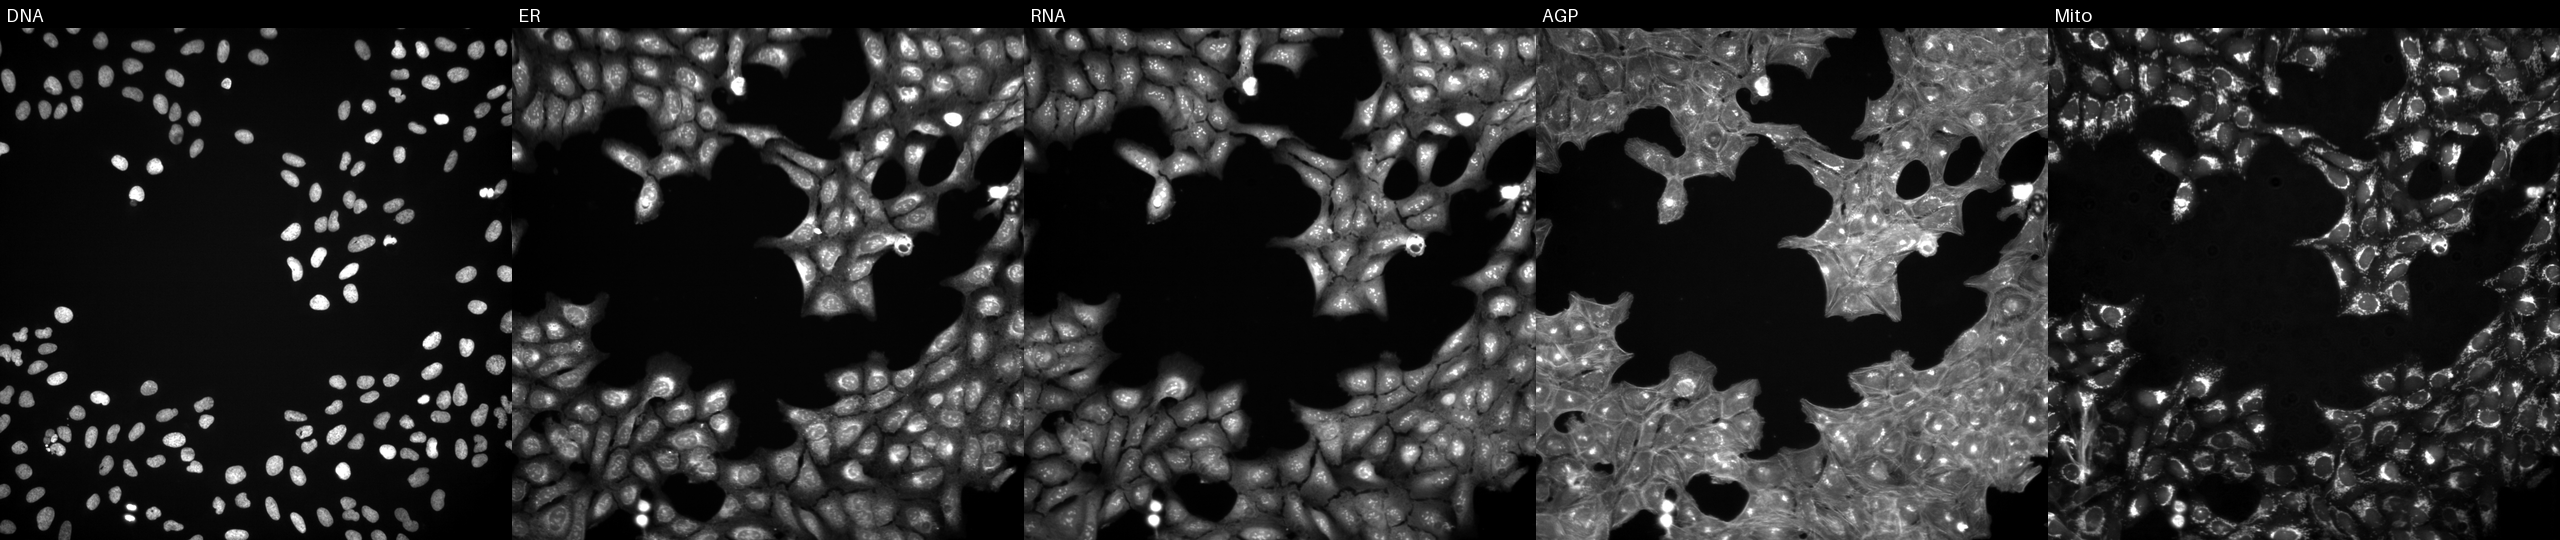
Channels (left→right): DNA, ER, RNA, AGP, and Mito. U2OS osteosarcoma cells exposed to a small-molecule compound (InChIKey AZYDQCGCBQYFSE-UHFFFAOYSA-N) (JUMP id JCP2022_004940). Cell Painting assay, JUMP-CP dataset.